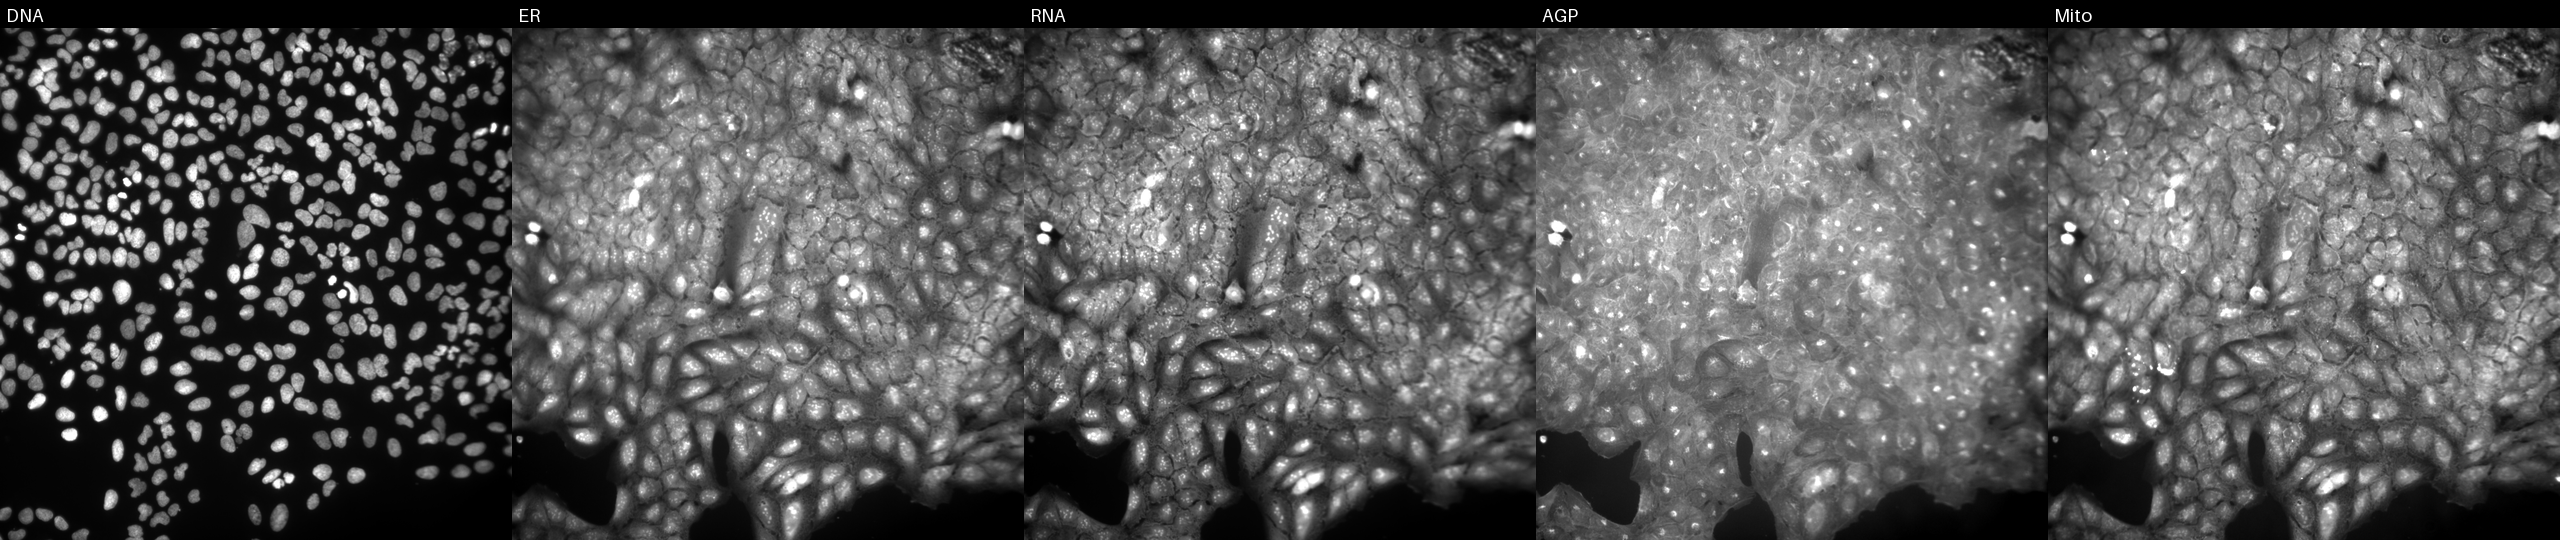
Five-channel Cell Painting image of U2OS cells perturbed with a small-molecule compound (InChIKey JTHICNYLOODTLV-UHFFFAOYSA-N) (JUMP id JCP2022_042012). The five panels, left to right, show DNA, ER, RNA, AGP, and Mito.